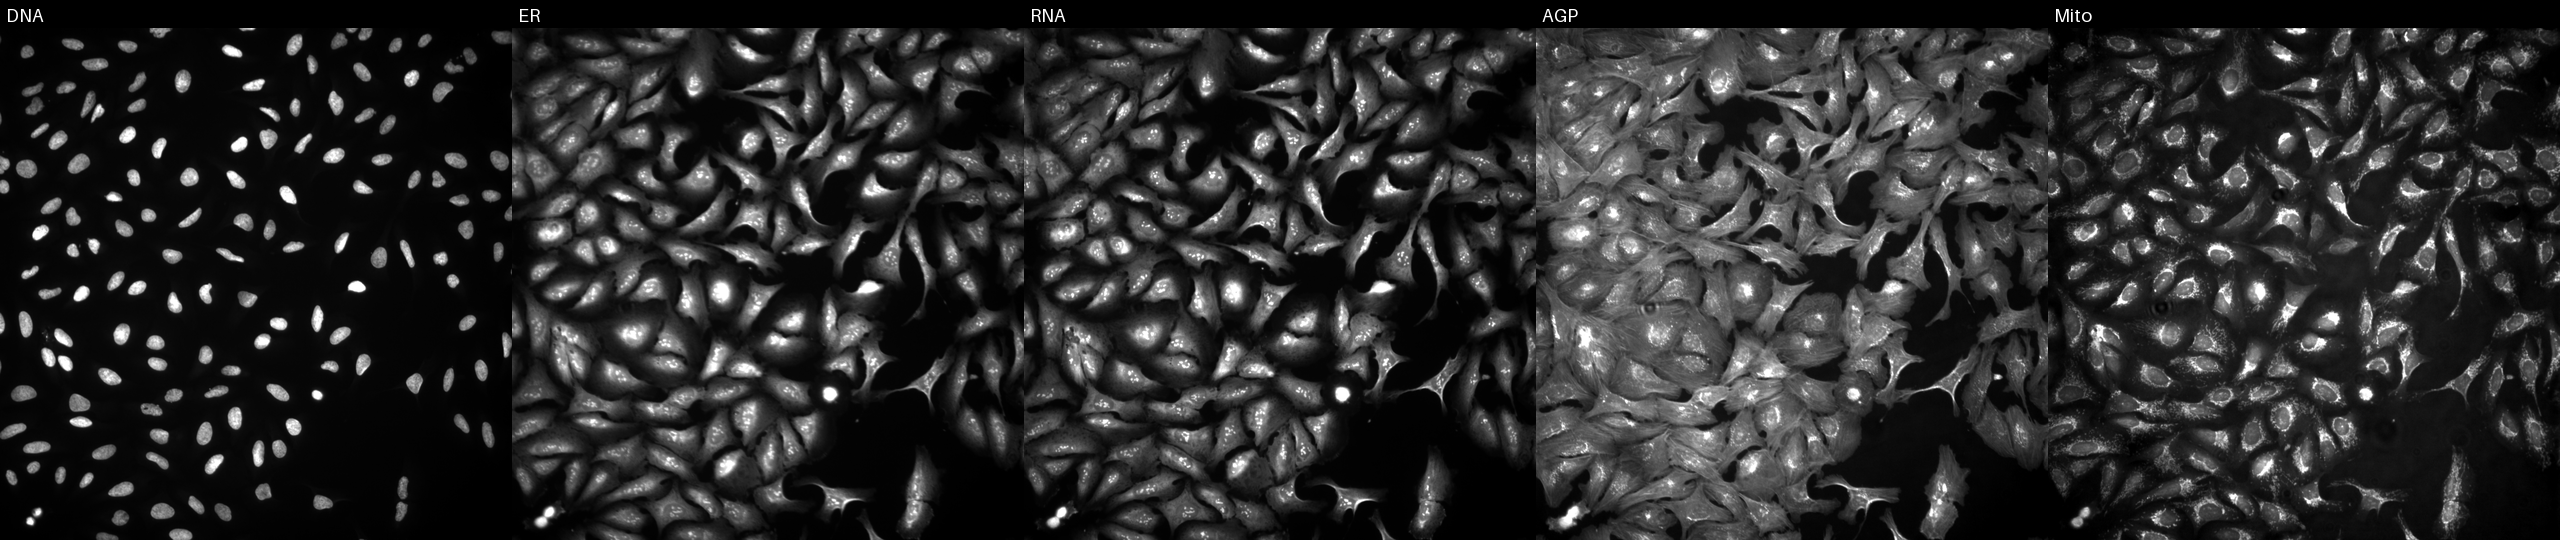
JUMP Cell Painting — ORF plate. U2OS cells transduced with an ORF construct for LIG4. Channels (left→right): DNA (nuclei); ER (endoplasmic reticulum); RNA (nucleoli and cytoplasmic RNA); AGP (actin cytoskeleton, Golgi, and plasma membrane); Mito (mitochondria).